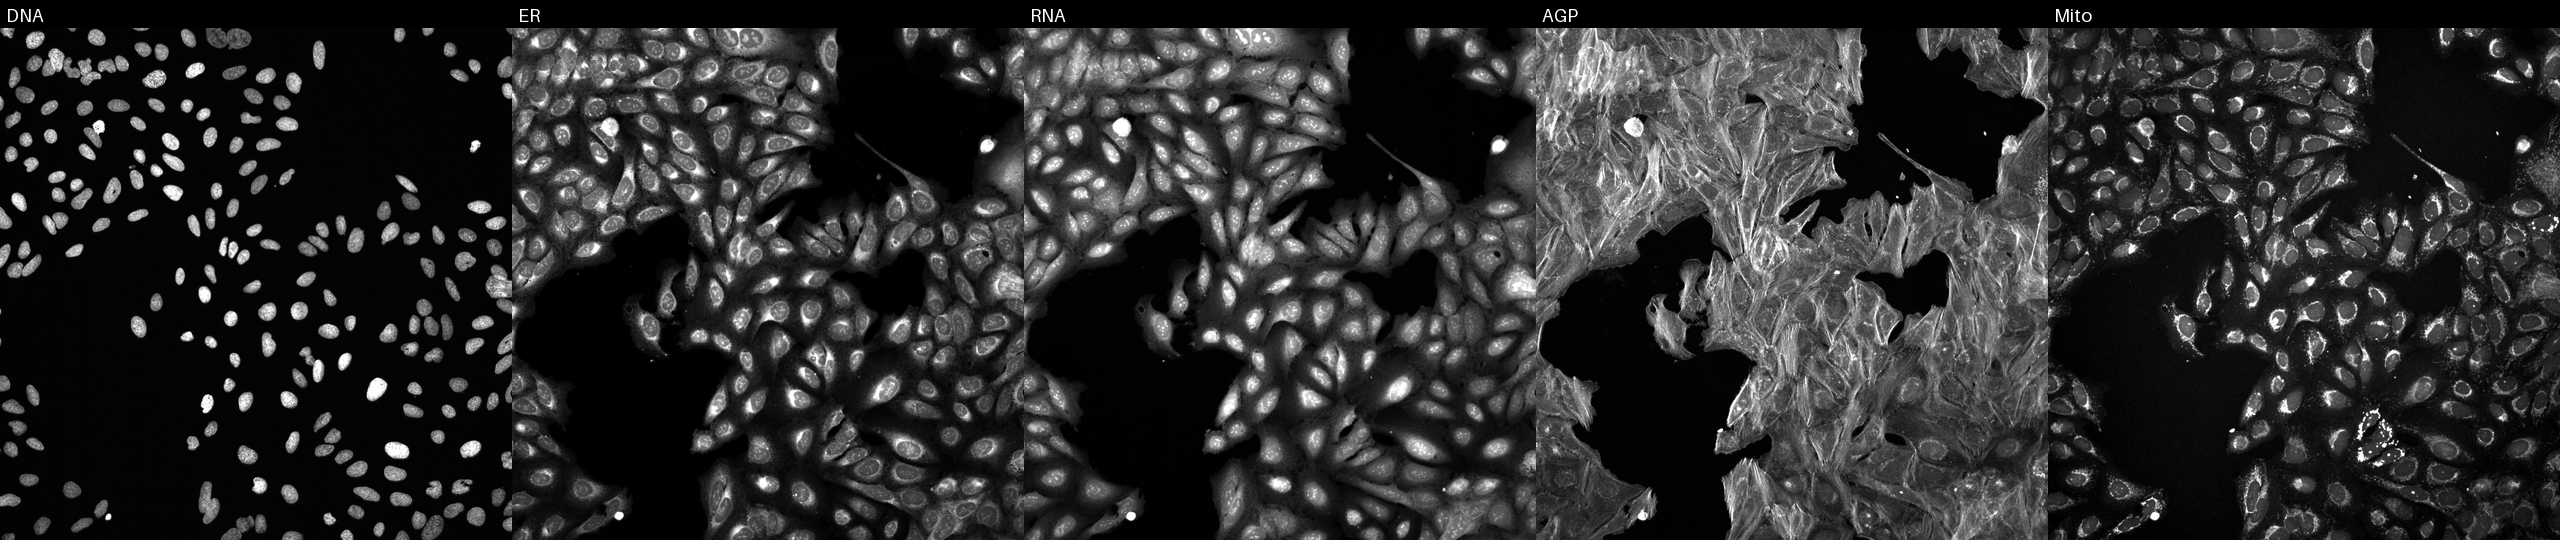
JUMP Cell Painting — TARGET2 plate. U2OS cells exposed to a small-molecule compound (InChIKey AFJRDFWMXUECEW-UHFFFAOYSA-N). Panels show, left to right, DNA, ER, RNA, AGP, and Mito. Source 6, plate 110000293081, well L19.